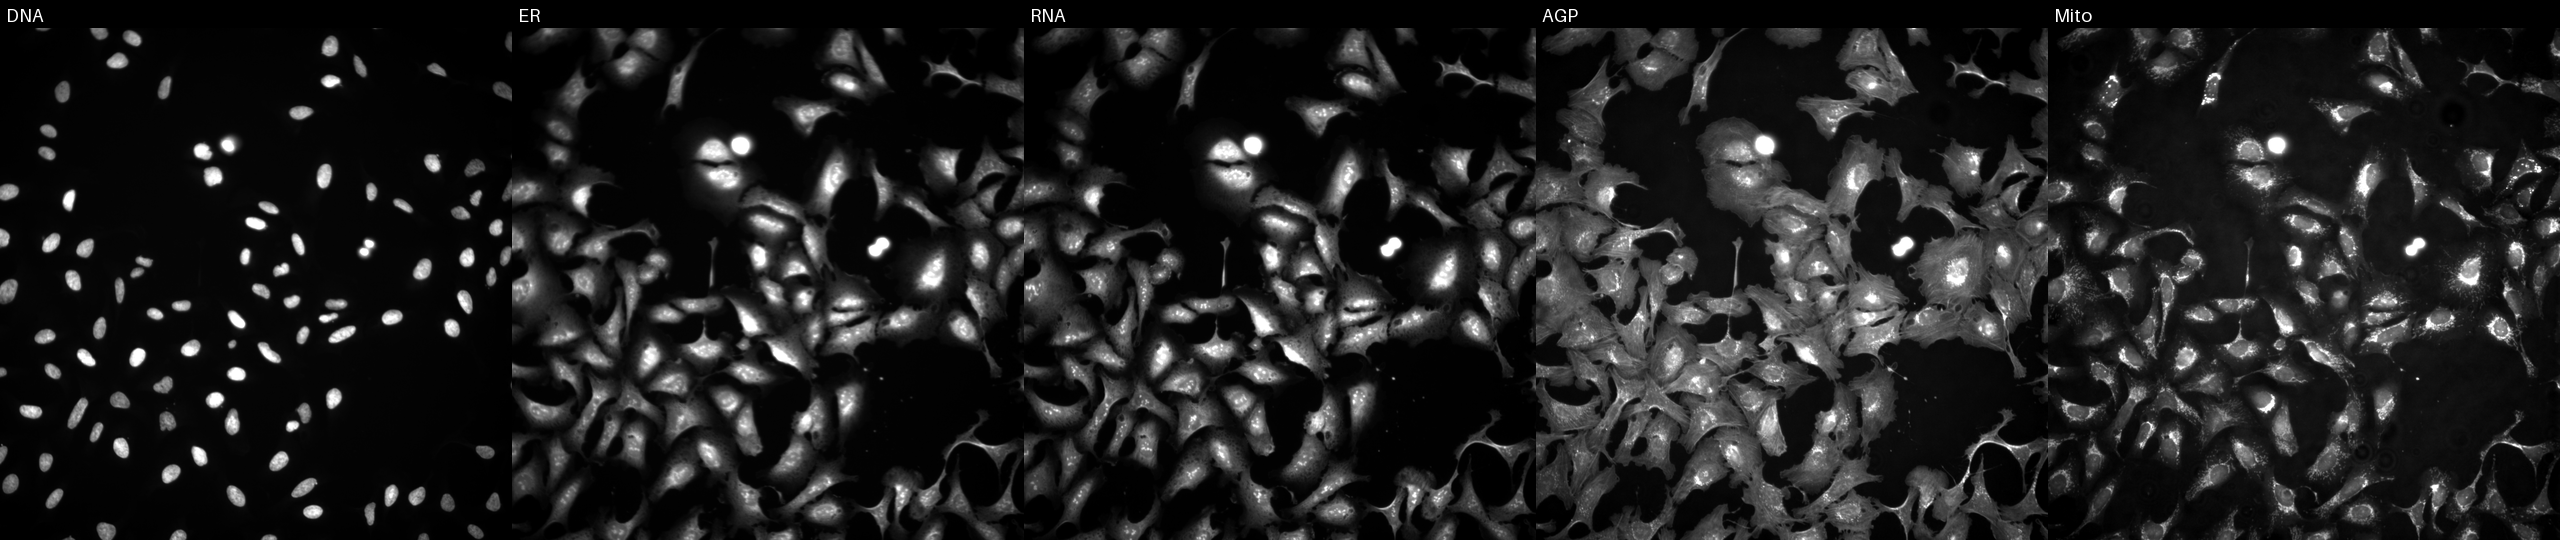
High-content fluorescence microscopy (Cell Painting). Cell line: U2OS. Perturbation: with EPHA10 overexpressed (ORF). Panels show, left to right, DNA (nuclei); ER (endoplasmic reticulum); RNA (nucleoli and cytoplasmic RNA); AGP (actin cytoskeleton, Golgi, and plasma membrane); Mito (mitochondria).